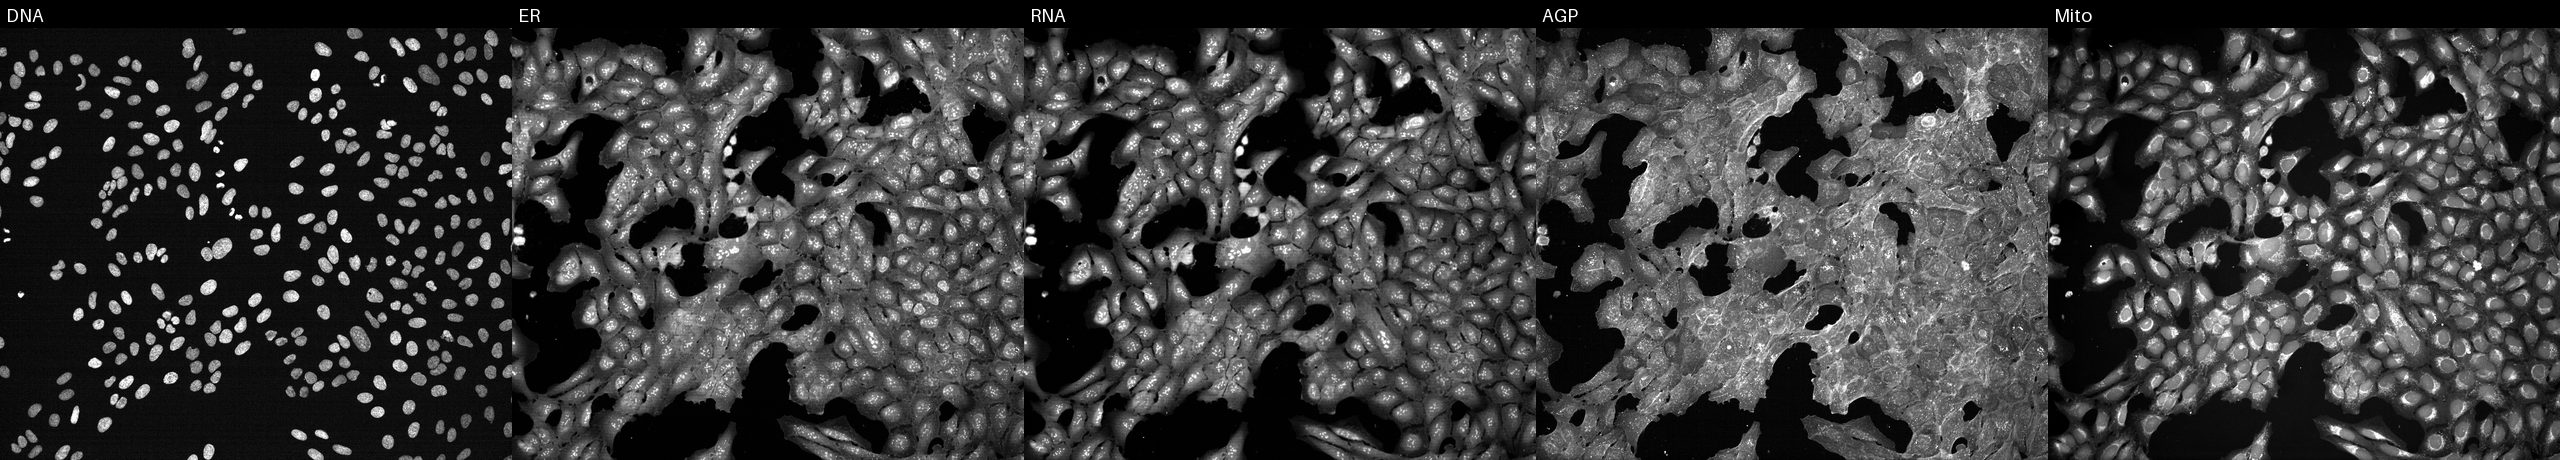
U2OS cells, Cell Painting assay, perturbed with a small-molecule compound (JUMP id JCP2022_084963). From left to right: DNA (nuclei); ER (endoplasmic reticulum); RNA (nucleoli and cytoplasmic RNA); AGP (actin cytoskeleton, Golgi, and plasma membrane); Mito (mitochondria). Each panel is percentile-stretched 16-bit fluorescence. Source 7, plate CP2-SC1-25, well E15.